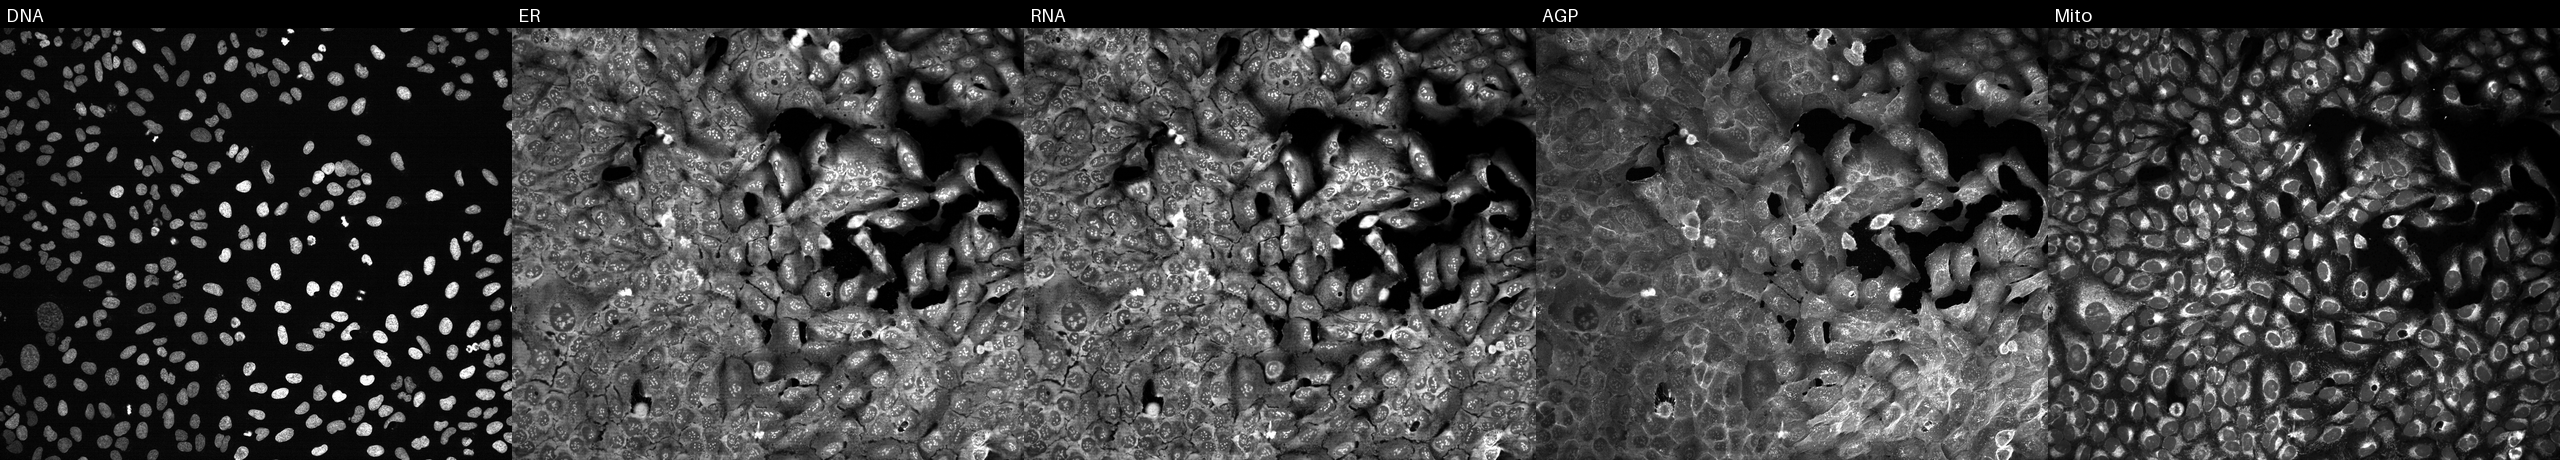
High-content fluorescence microscopy (Cell Painting). Cell line: U2OS. Perturbation: following CRISPR knockout of CFD (JUMP id JCP2022_801271). Panels show, left to right, Hoechst 33342, concanavalin A, SYTO 14, phalloidin and WGA, MitoTracker.